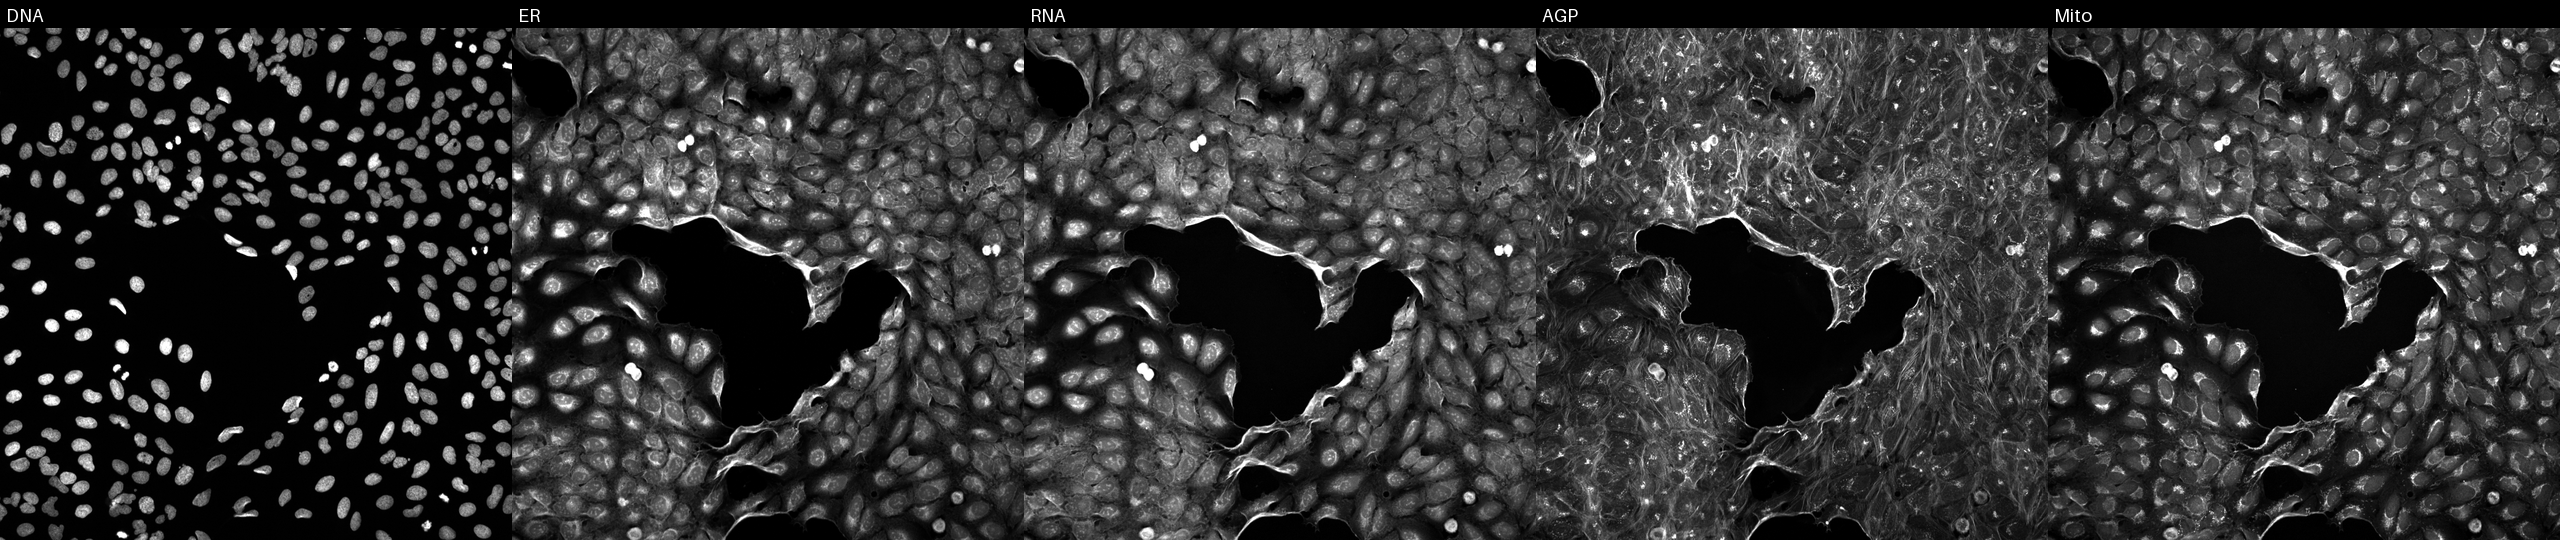
U2OS cells, Cell Painting assay, exposed to a small-molecule compound (InChIKey CEUORZQYGODEFX-UHFFFAOYSA-N) (JUMP id JCP2022_010654). Panels show, left to right, DNA, ER, RNA, AGP, and Mito. Each panel is percentile-stretched 16-bit fluorescence.